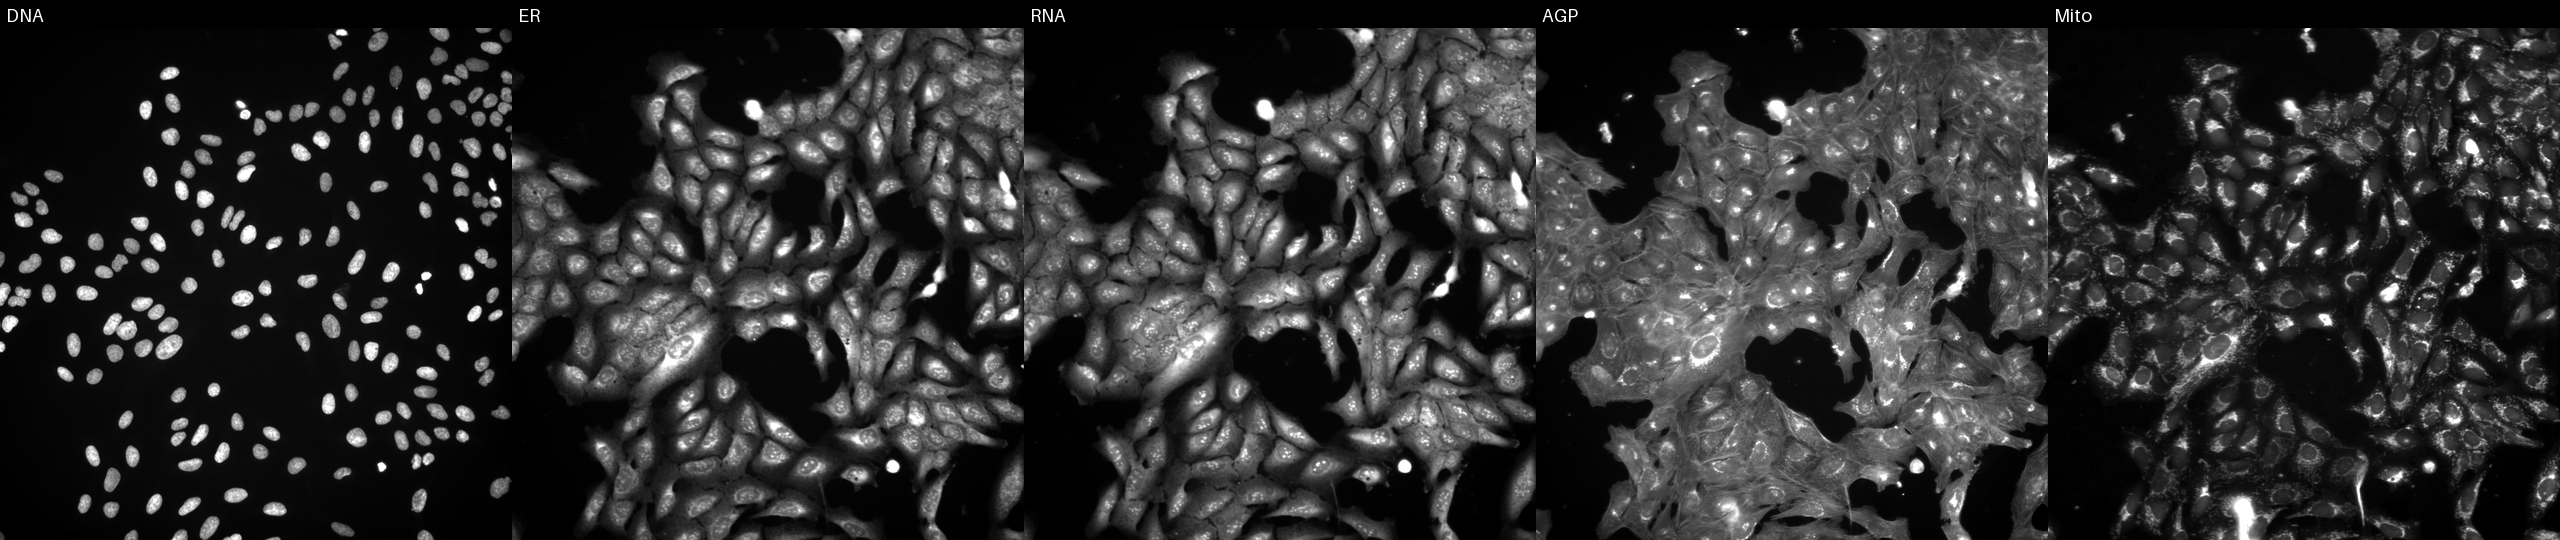
U2OS cells, Cell Painting assay, perturbed with a small-molecule compound (InChIKey YYOOFJZTRCPVFD-UHFFFAOYSA-N). The five panels, left to right, show DNA (nuclei); ER (endoplasmic reticulum); RNA (nucleoli and cytoplasmic RNA); AGP (actin cytoskeleton, Golgi, and plasma membrane); Mito (mitochondria). Each panel is percentile-stretched 16-bit fluorescence.